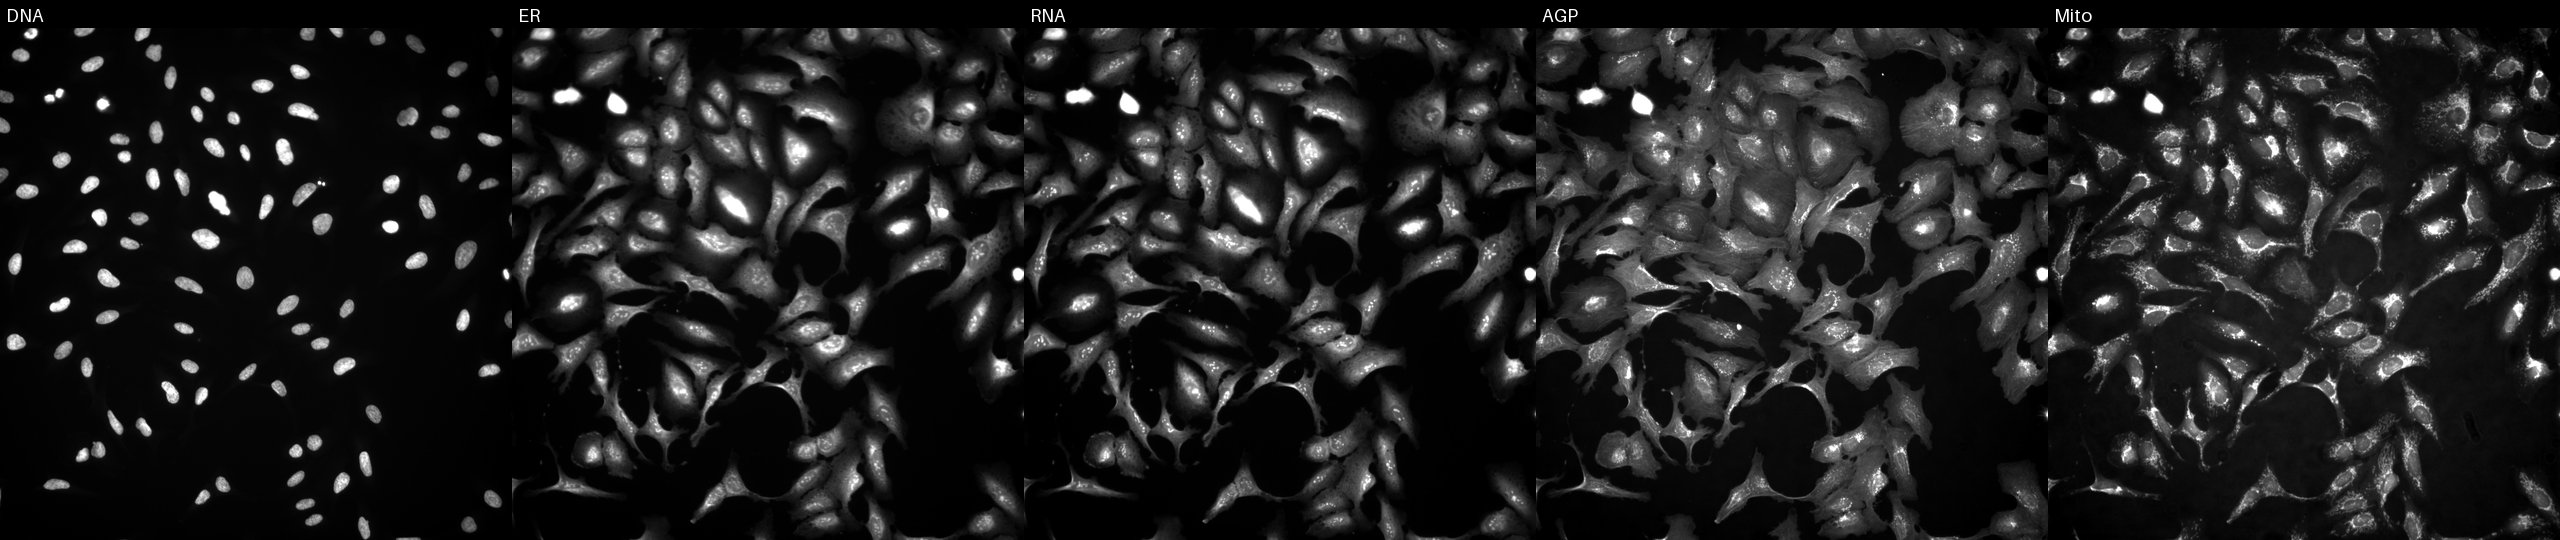
JUMP Cell Painting — ORF plate. U2OS cells overexpressing COBLL1 via ORF transduction (JUMP id JCP2022_910845). From left to right: DNA (nuclei); ER (endoplasmic reticulum); RNA (nucleoli and cytoplasmic RNA); AGP (actin cytoskeleton, Golgi, and plasma membrane); Mito (mitochondria).